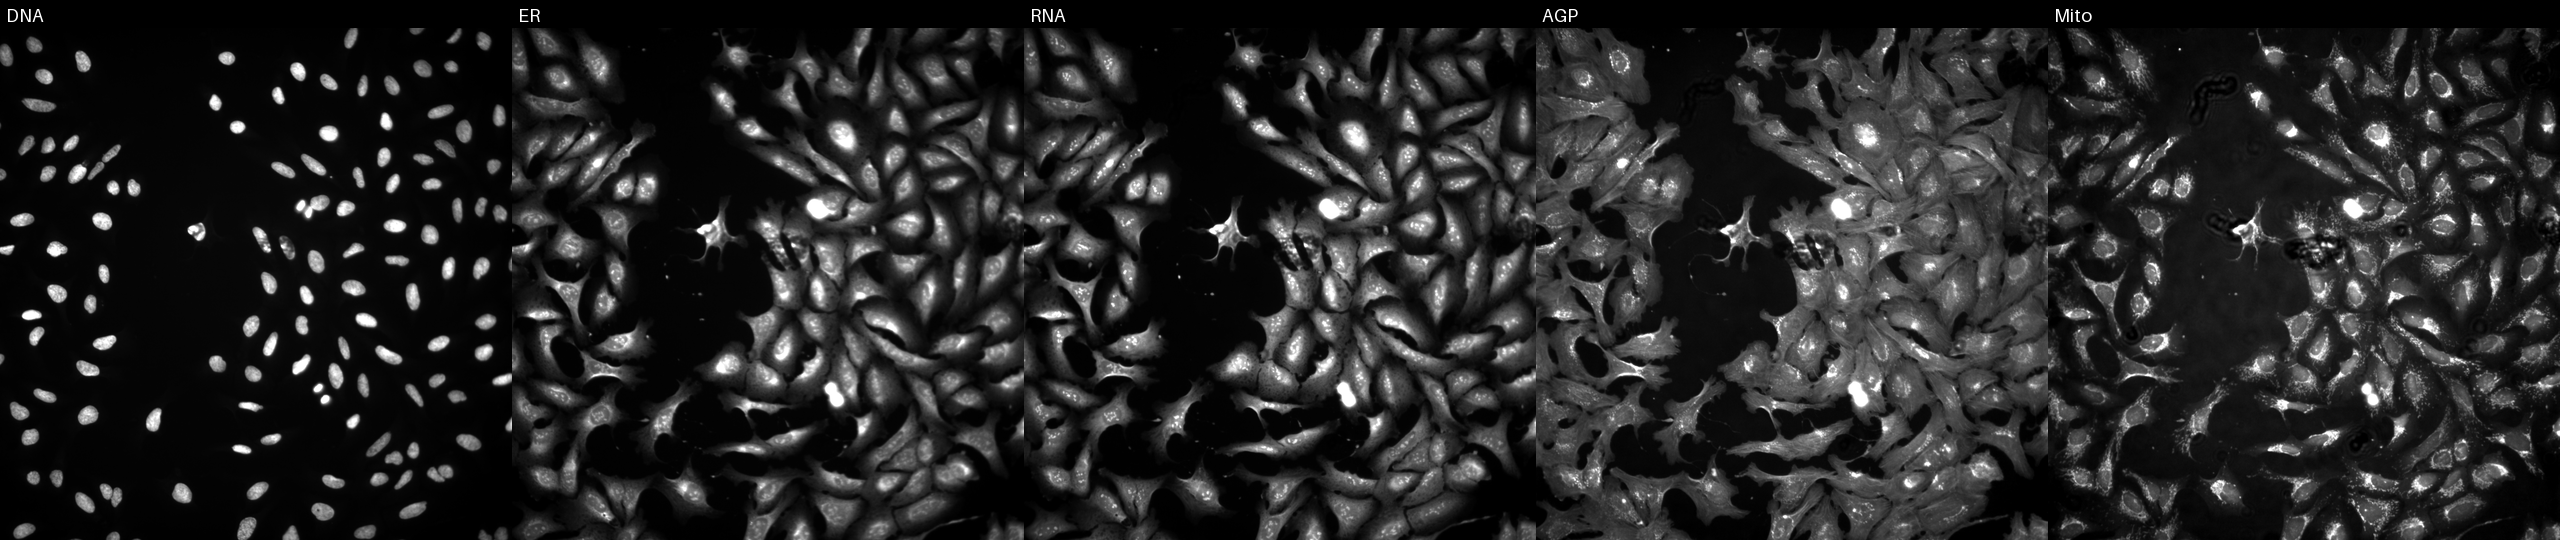
From left to right: Hoechst 33342, concanavalin A, SYTO 14, phalloidin and WGA, MitoTracker. U2OS osteosarcoma cells transduced with an ORF construct for BTK (JUMP id JCP2022_913587). Cell Painting assay, JUMP-CP dataset. Source 4, plate BR00123945, well K24.